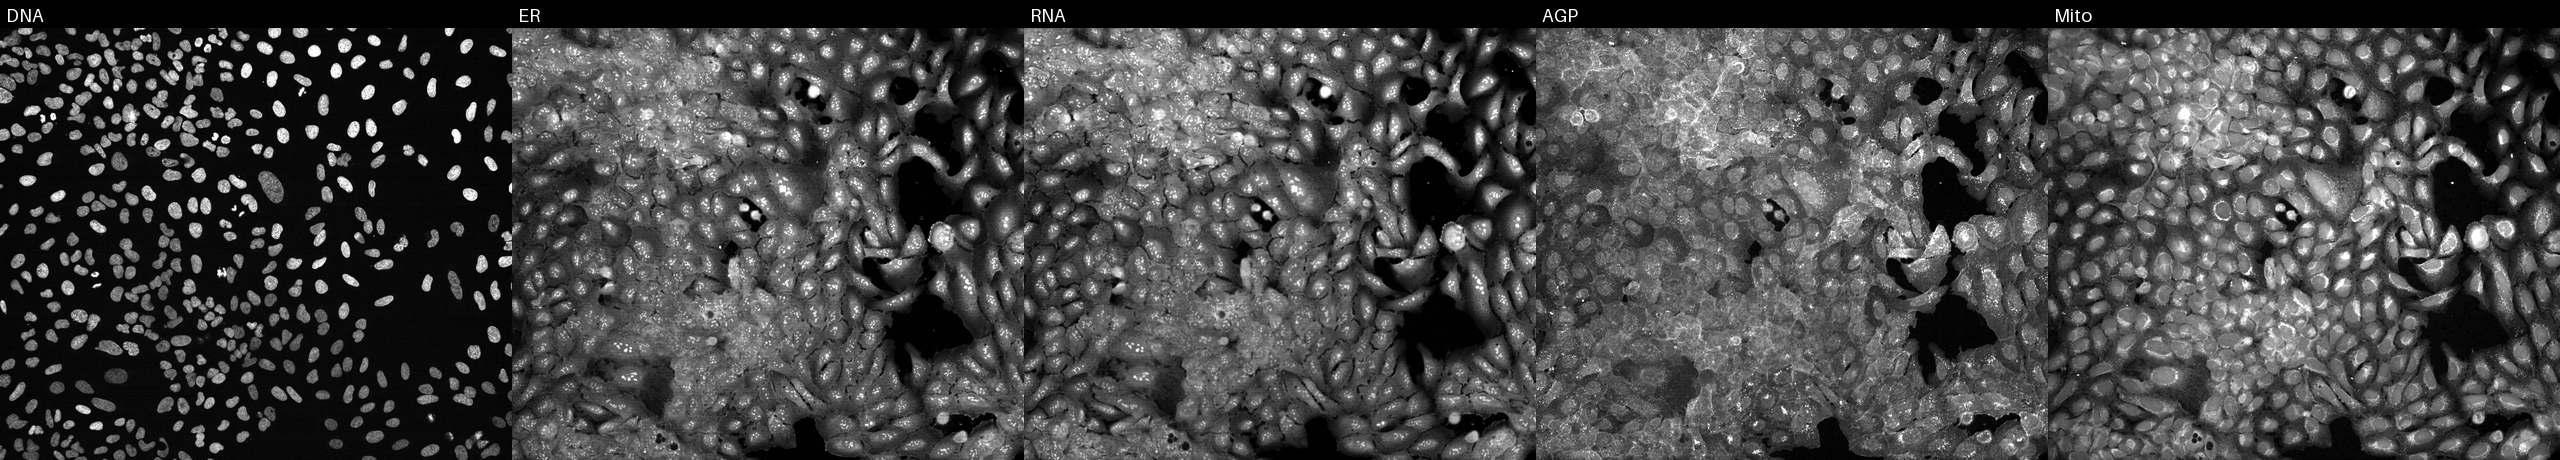
Five-channel Cell Painting image of U2OS cells CRISPR-edited to disrupt TIAM2. Channels (left→right): DNA (nuclei); ER (endoplasmic reticulum); RNA (nucleoli and cytoplasmic RNA); AGP (actin cytoskeleton, Golgi, and plasma membrane); Mito (mitochondria). Source 13, plate CP-CC9-R1-02, well J05.